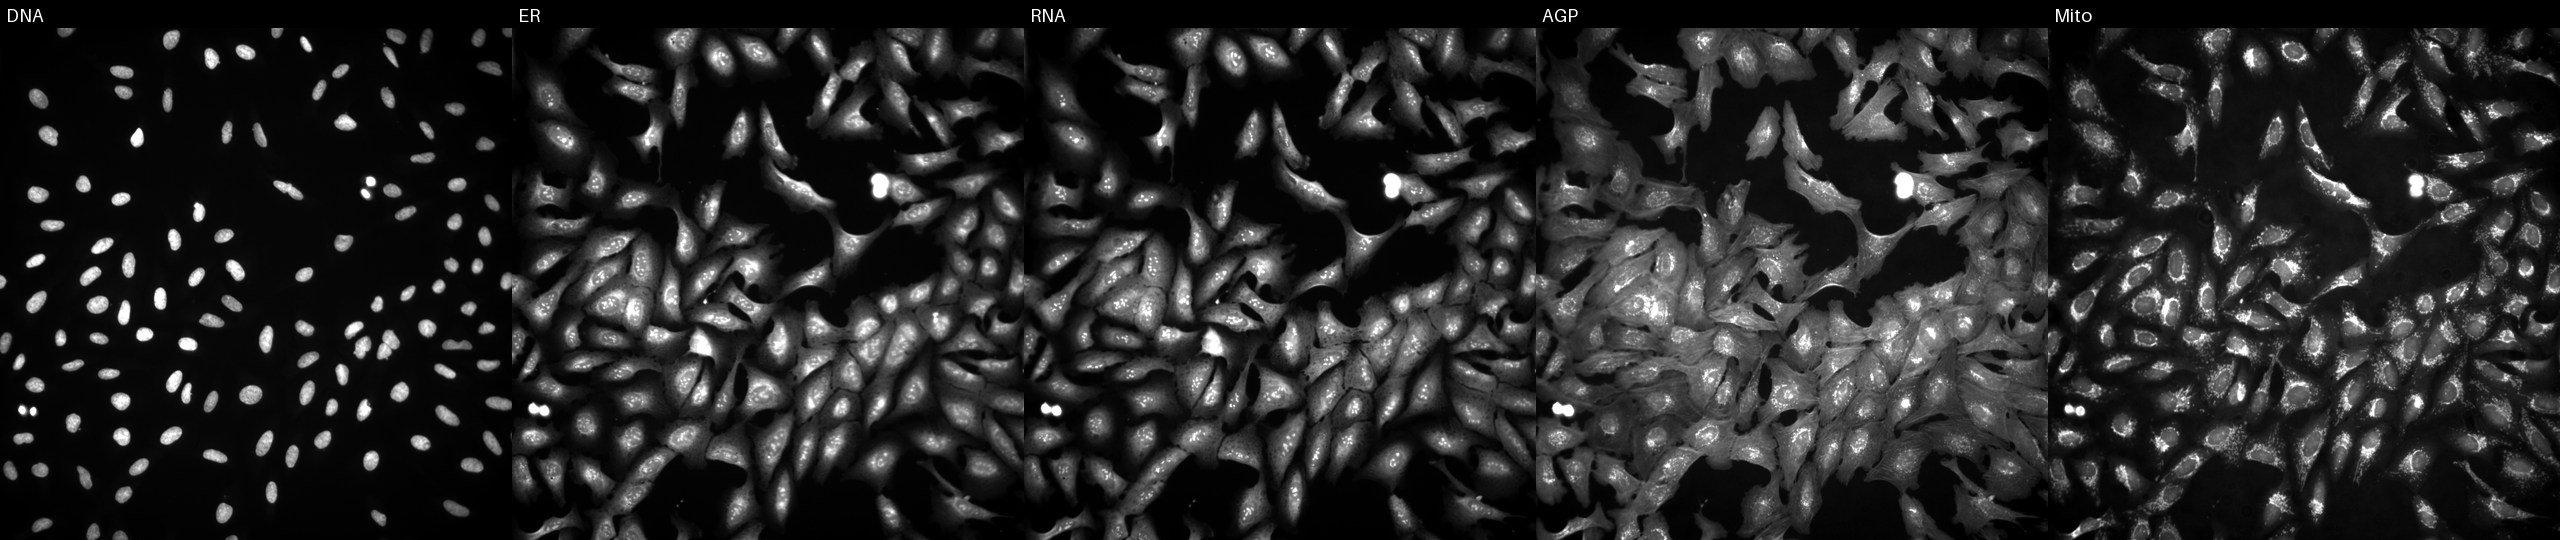
High-content fluorescence microscopy (Cell Painting). Cell line: U2OS. Perturbation: overexpressing LOC107984974 via ORF transduction (JUMP id JCP2022_905270). Panels show, left to right, DNA, ER, RNA, AGP, and Mito.